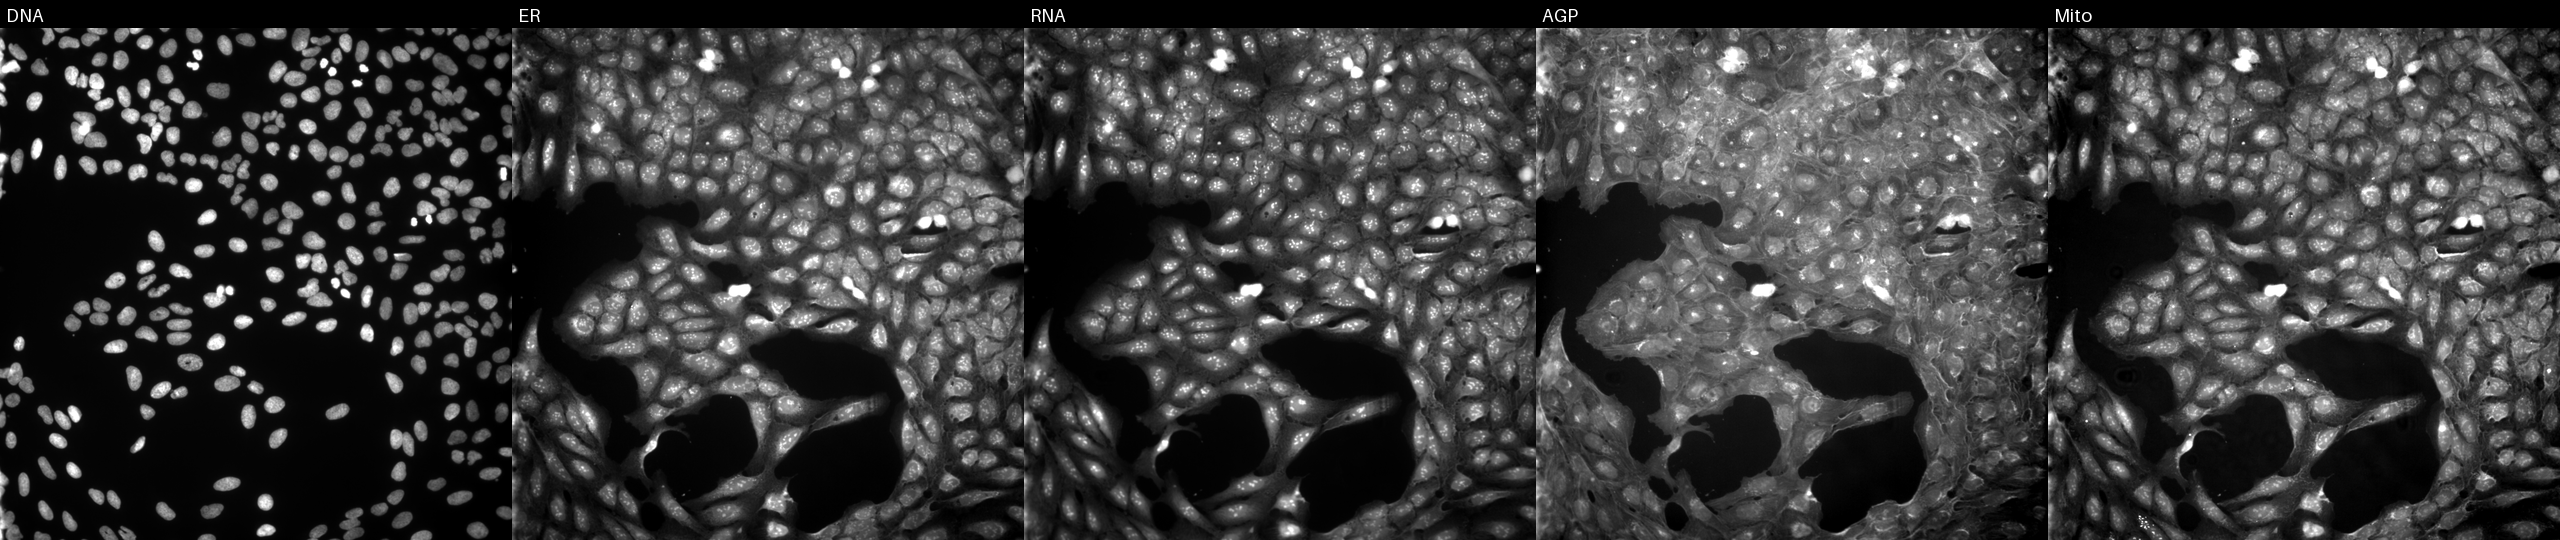
U2OS cells, Cell Painting assay, treated with DMSO vehicle only (negative control) (JUMP id JCP2022_033924). The five panels, left to right, show Hoechst 33342, concanavalin A, SYTO 14, phalloidin and WGA, MitoTracker. Each panel is percentile-stretched 16-bit fluorescence.